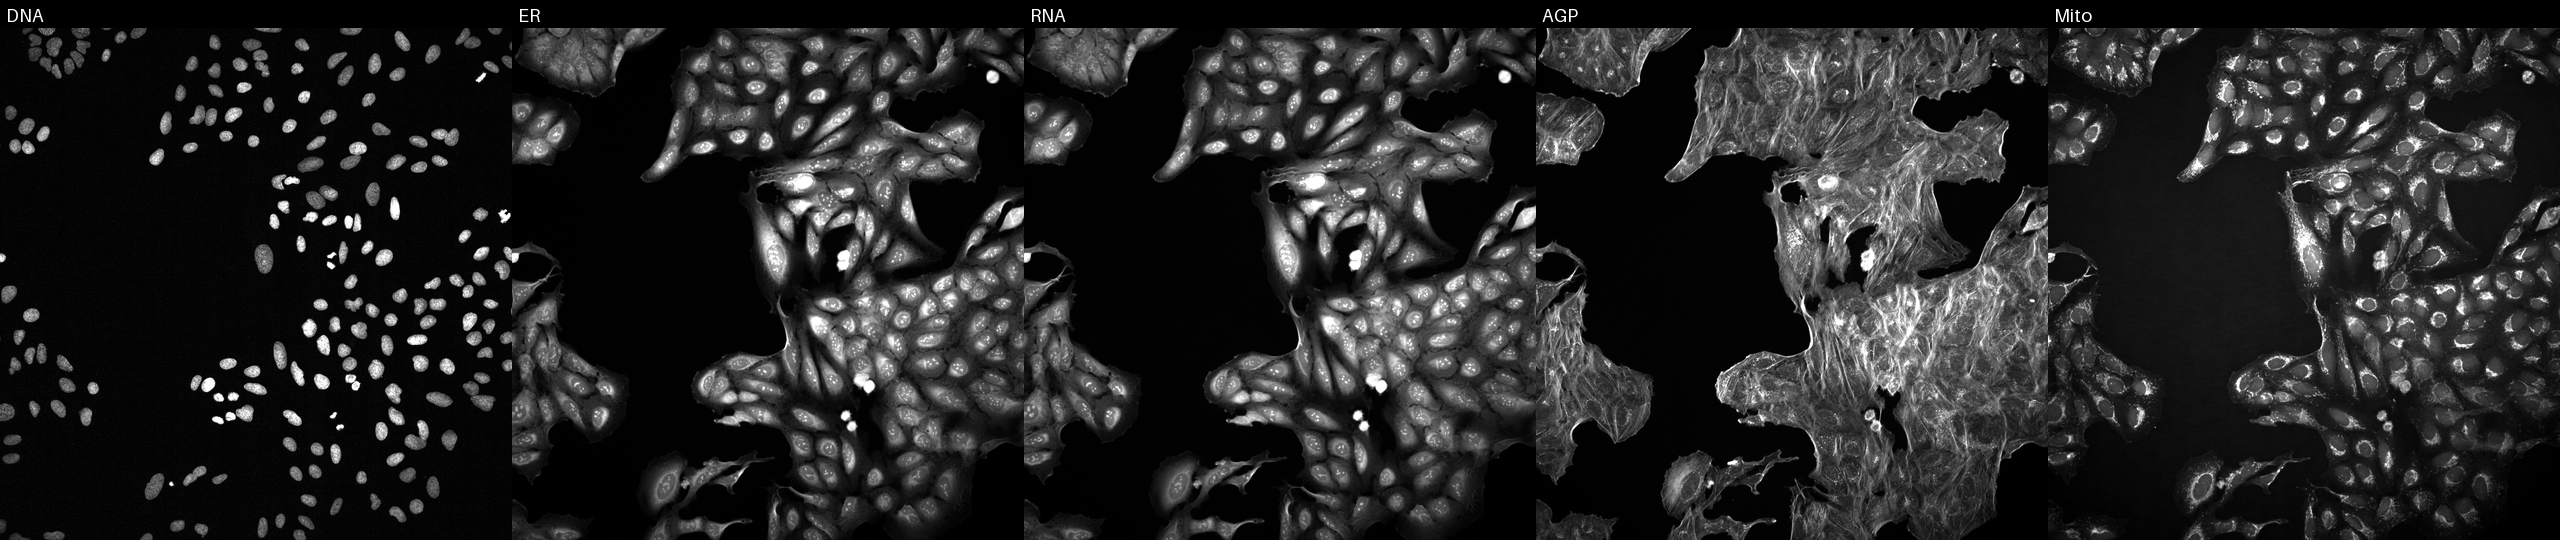
This image strip shows the five Cell Painting channels for a single field of U2OS cells with an unidentified perturbation (not annotated in JUMP metadata). Panels show, left to right, Hoechst 33342, concanavalin A, SYTO 14, phalloidin and WGA, MitoTracker. Source 2, plate 1053601756, well N14.